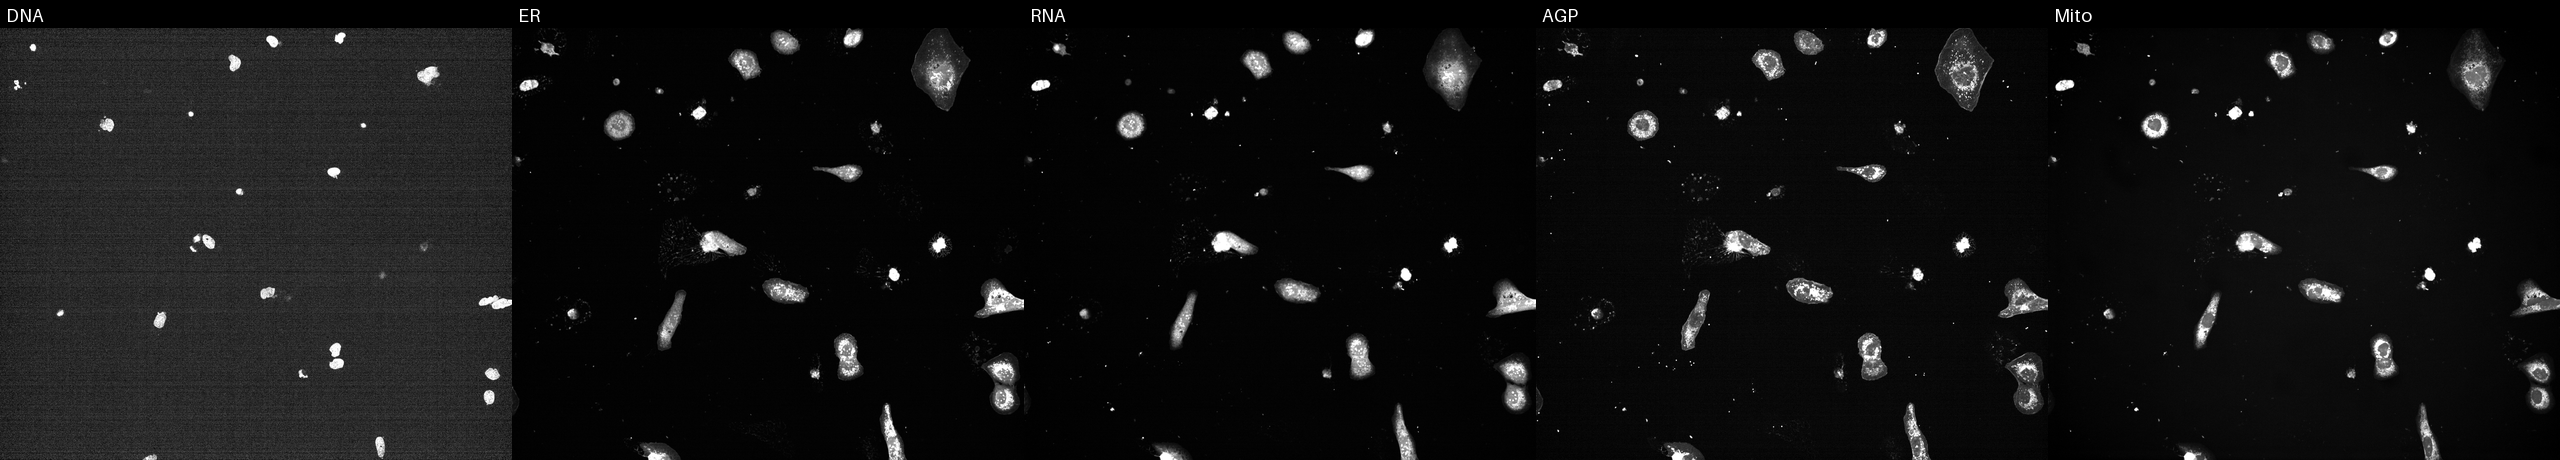
JUMP Cell Painting — TARGET2 plate. U2OS cells treated with a small-molecule compound (InChIKey QTBWCSQGBMPECM-UHFFFAOYSA-N) [SMILES: CCn1cc(-c2ccnc3[nH]c(-c4cccc(CN(C)C)c4)cc23)c(-c2ccc(NC(=O)N(C)C)cc2)n1]. The five panels, left to right, show DNA, ER, RNA, AGP, and Mito.